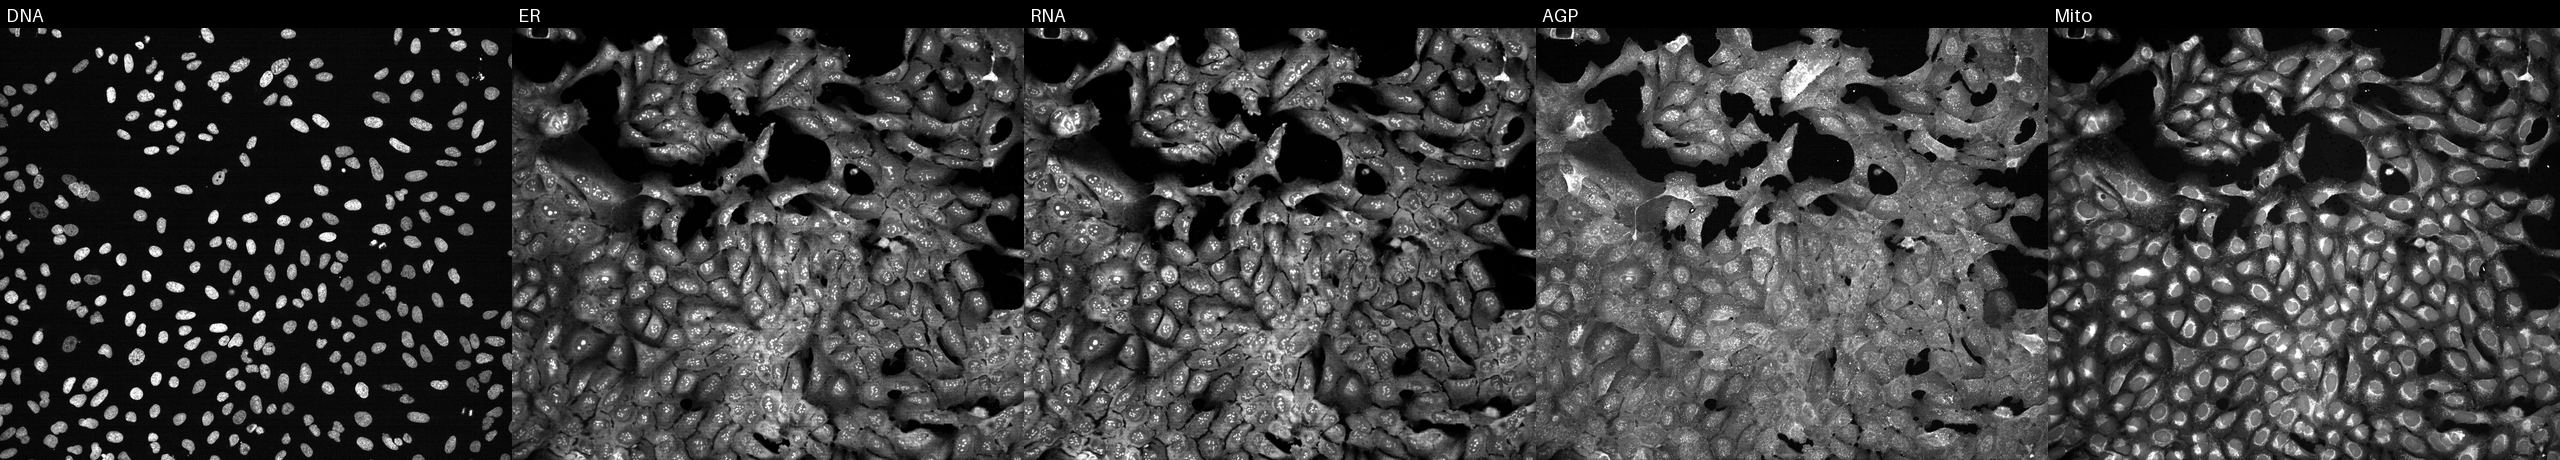
Five-channel Cell Painting image of U2OS cells with LALBA knocked out by CRISPR. Panels show, left to right, Hoechst 33342, concanavalin A, SYTO 14, phalloidin and WGA, MitoTracker.